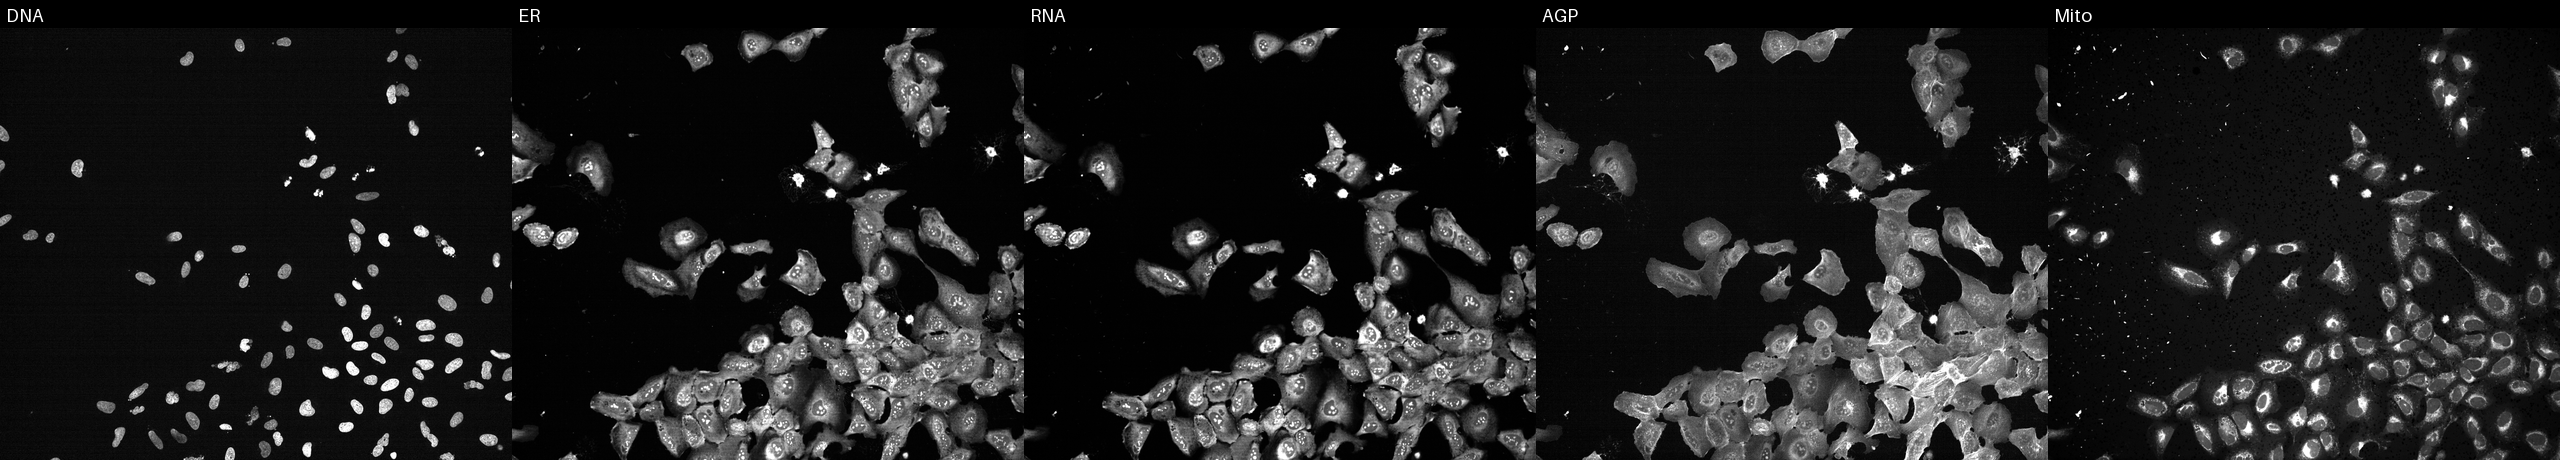
This image strip shows the five Cell Painting channels for a single field of U2OS cells exposed to the positive-control compound TC-S-7004 (JUMP id JCP2022_012818). From left to right: DNA (nuclei); ER (endoplasmic reticulum); RNA (nucleoli and cytoplasmic RNA); AGP (actin cytoskeleton, Golgi, and plasma membrane); Mito (mitochondria).